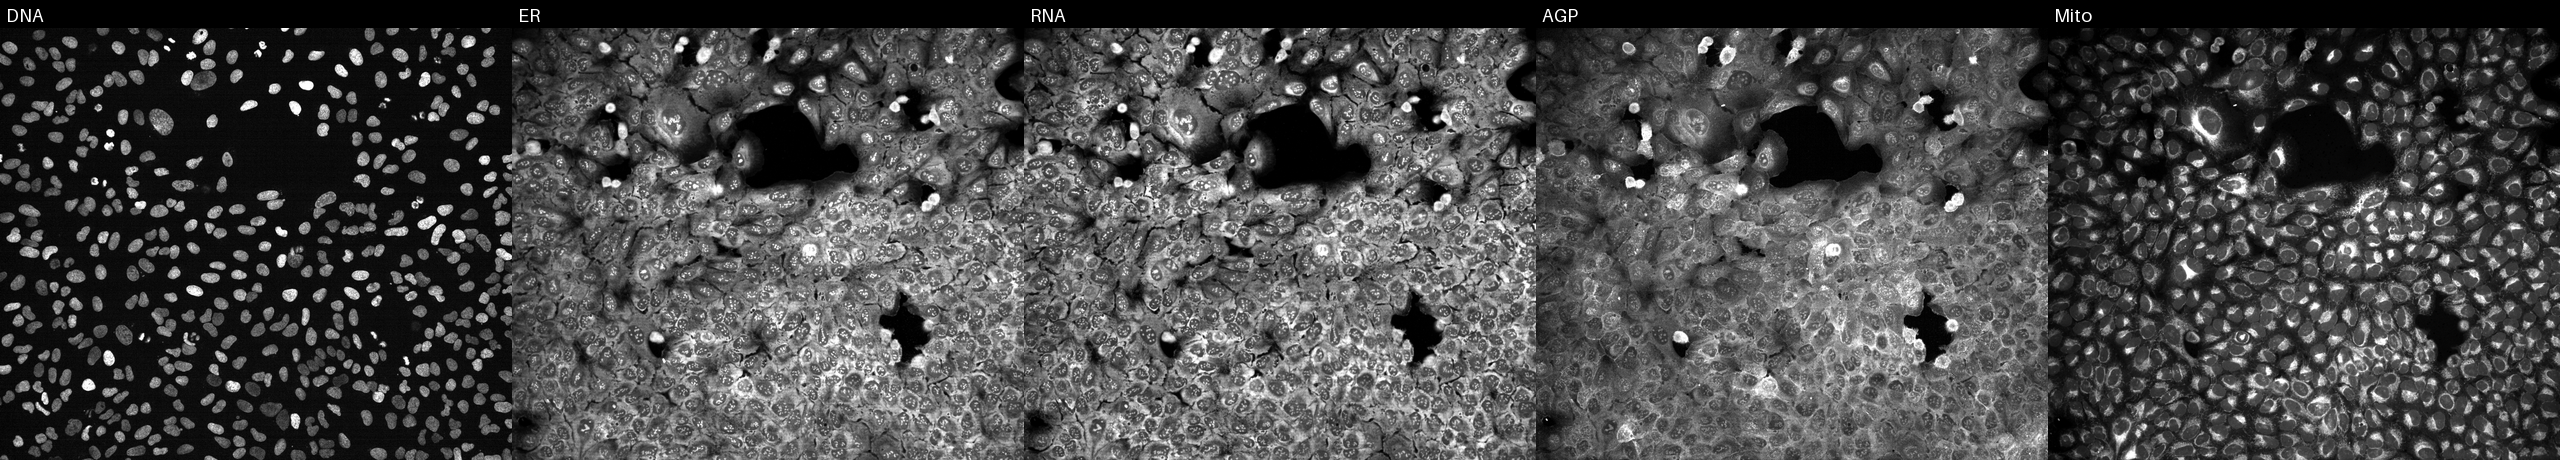
Panels show, left to right, DNA, ER, RNA, AGP, and Mito. U2OS osteosarcoma cells following CRISPR knockout of HS3ST5 (JUMP id JCP2022_803231). Cell Painting assay, JUMP-CP dataset. Source 13, plate CP-CC9-R4-03, well I15.